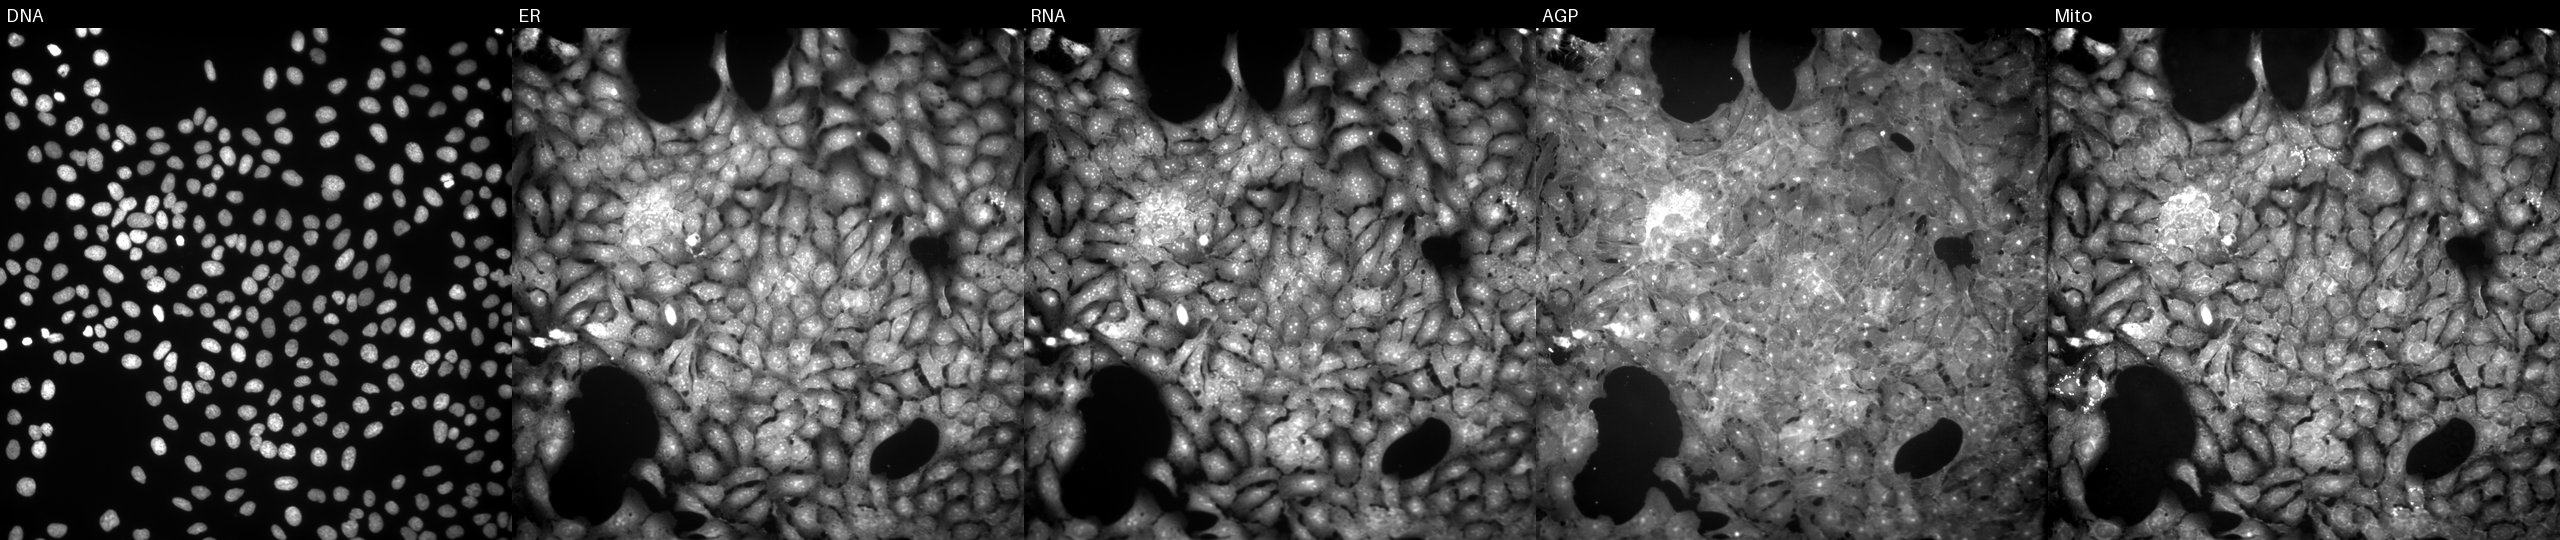
JUMP Cell Painting — COMPOUND plate. U2OS cells treated with FK-866 (positive-control compound) (JUMP id JCP2022_046054). Channels (left→right): DNA (nuclei); ER (endoplasmic reticulum); RNA (nucleoli and cytoplasmic RNA); AGP (actin cytoskeleton, Golgi, and plasma membrane); Mito (mitochondria). Source 9, plate GR00003382, well AB24.